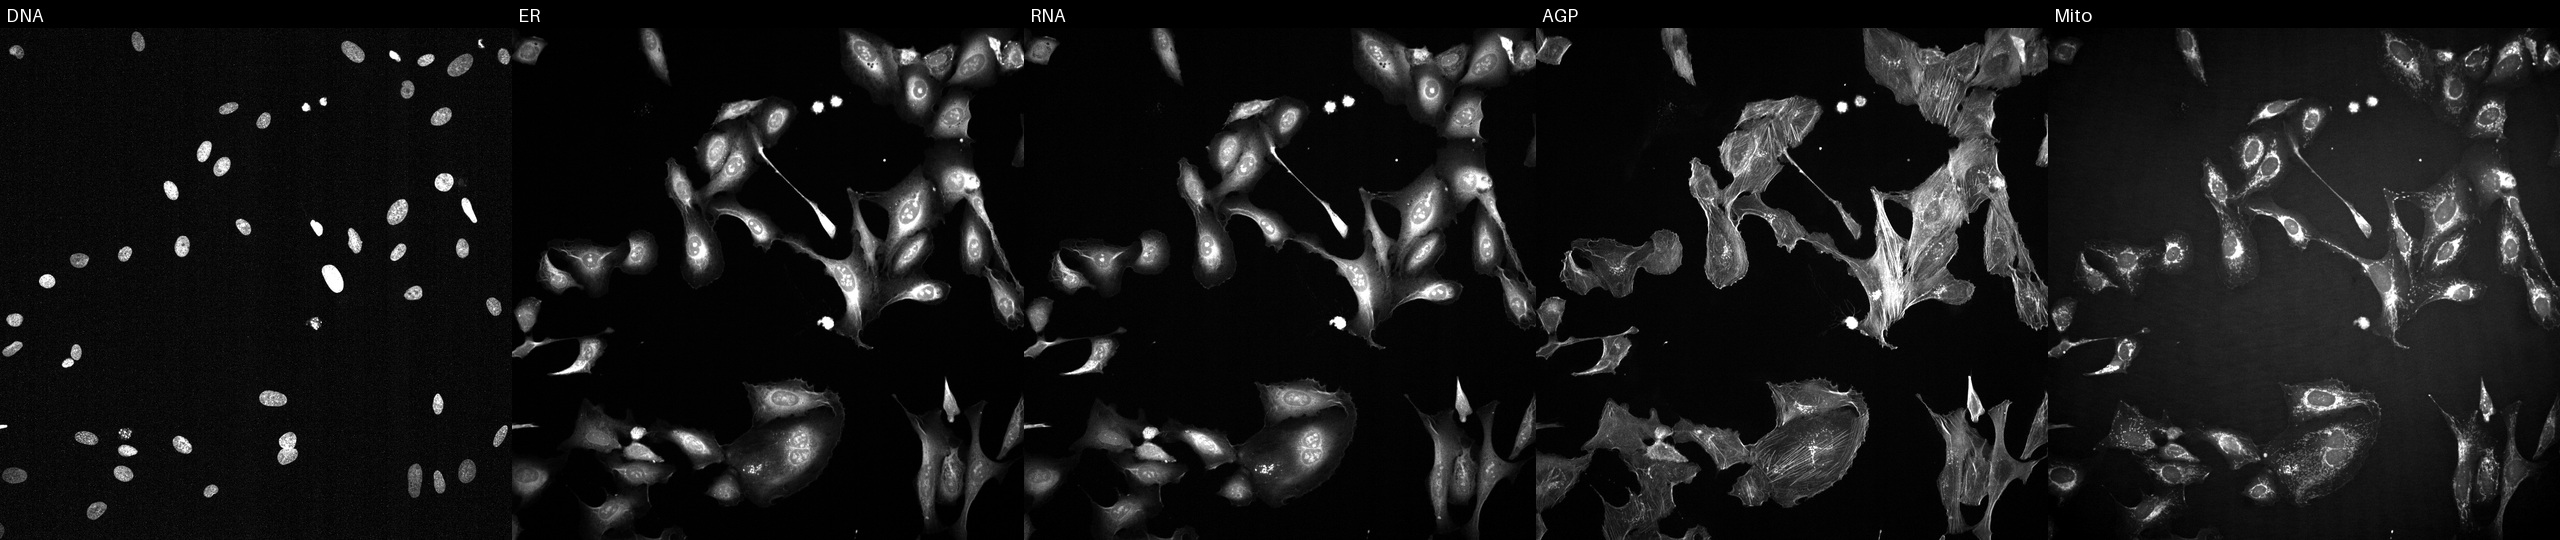
High-content fluorescence microscopy (Cell Painting). Cell line: U2OS. Perturbation: perturbed with a small-molecule compound [SMILES: CC(C)CC(=O)N=c1[nH][nH]c2c1CN(C(=O)C1CCN(C)CC1)C2(C)C]. The five panels, left to right, show Hoechst 33342, concanavalin A, SYTO 14, phalloidin and WGA, MitoTracker. Source 2, plate 1053599503, well D16.